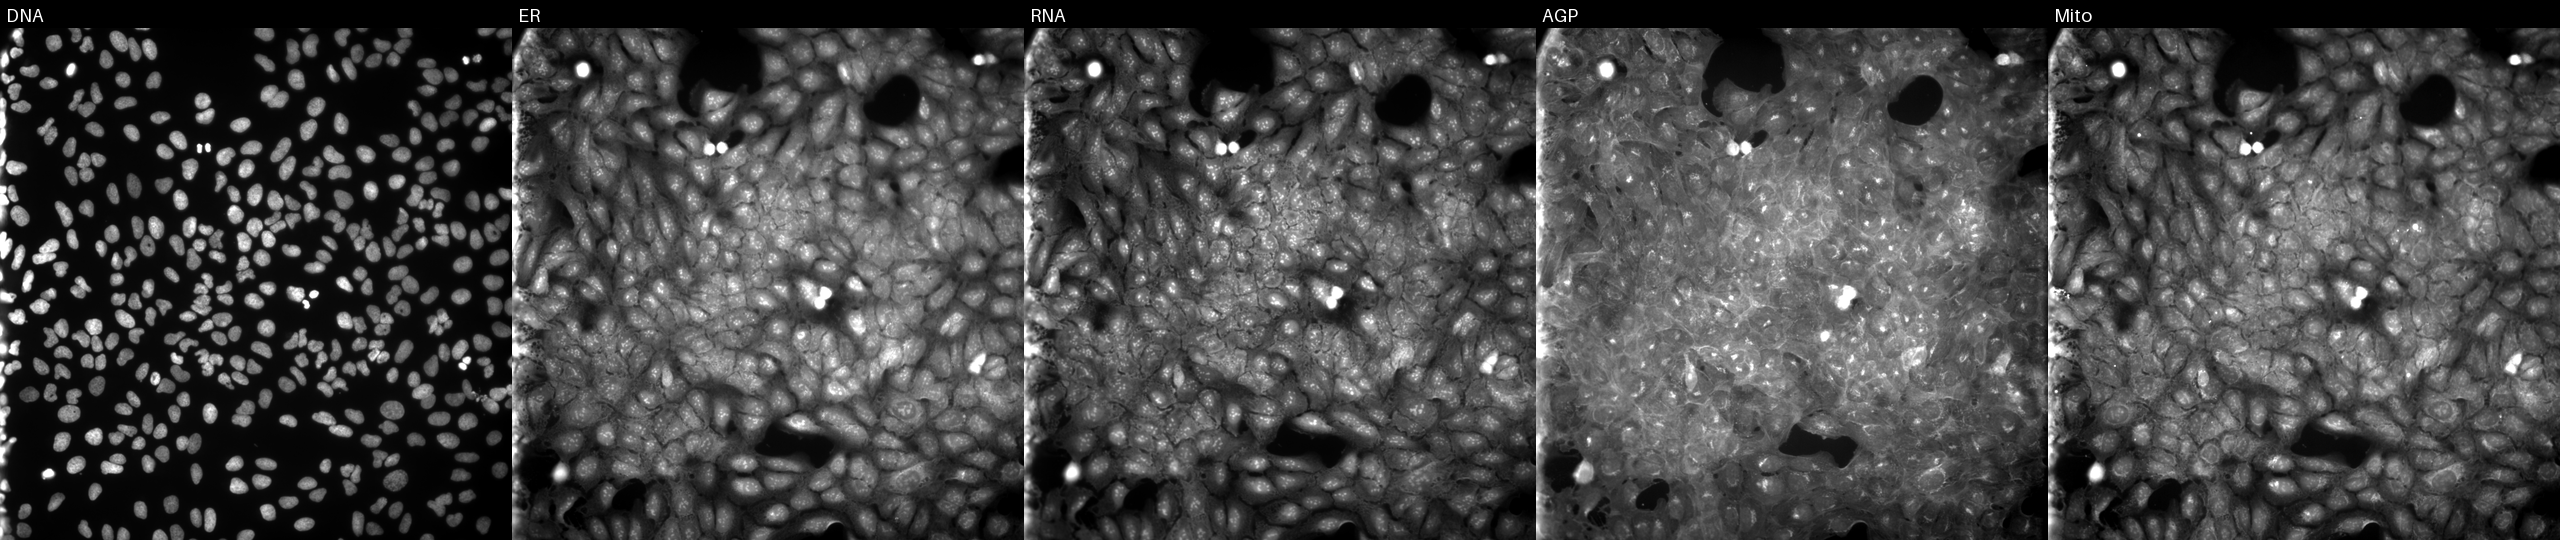
This image strip shows the five Cell Painting channels for a single field of U2OS cells exposed to a small-molecule compound (InChIKey BISANUGBRLZNKT-UHFFFAOYSA-N) [SMILES: CCCCCC(=O)Nc1ccc2oc(-c3cccnc3)nc2c1] (JUMP id JCP2022_006628). Channels (left→right): Hoechst 33342, concanavalin A, SYTO 14, phalloidin and WGA, MitoTracker.